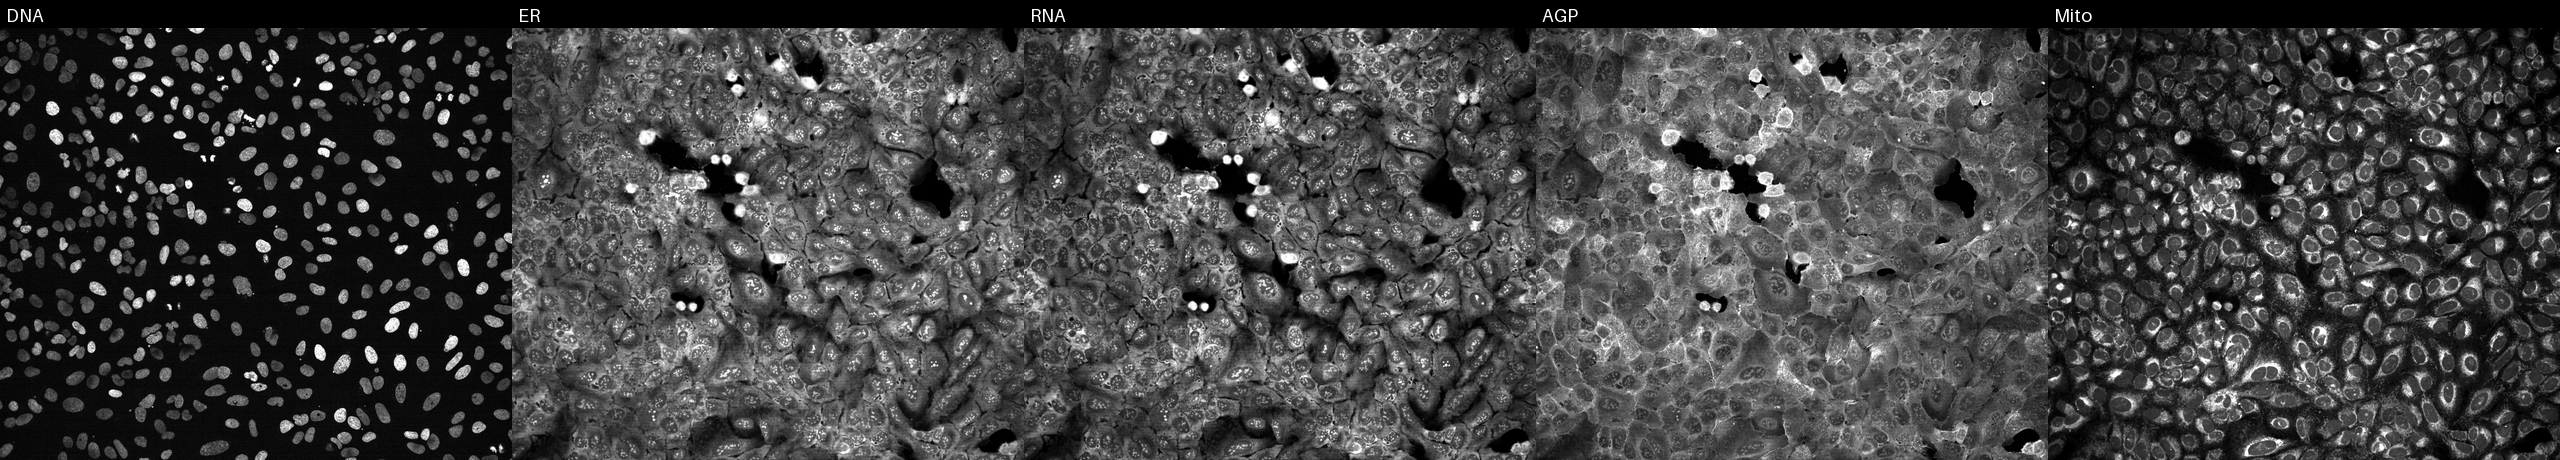
U2OS cells, Cell Painting assay, with AMY2B knocked out by CRISPR (JUMP id JCP2022_800446). Channels (left→right): DNA, ER, RNA, AGP, and Mito. Each panel is percentile-stretched 16-bit fluorescence.